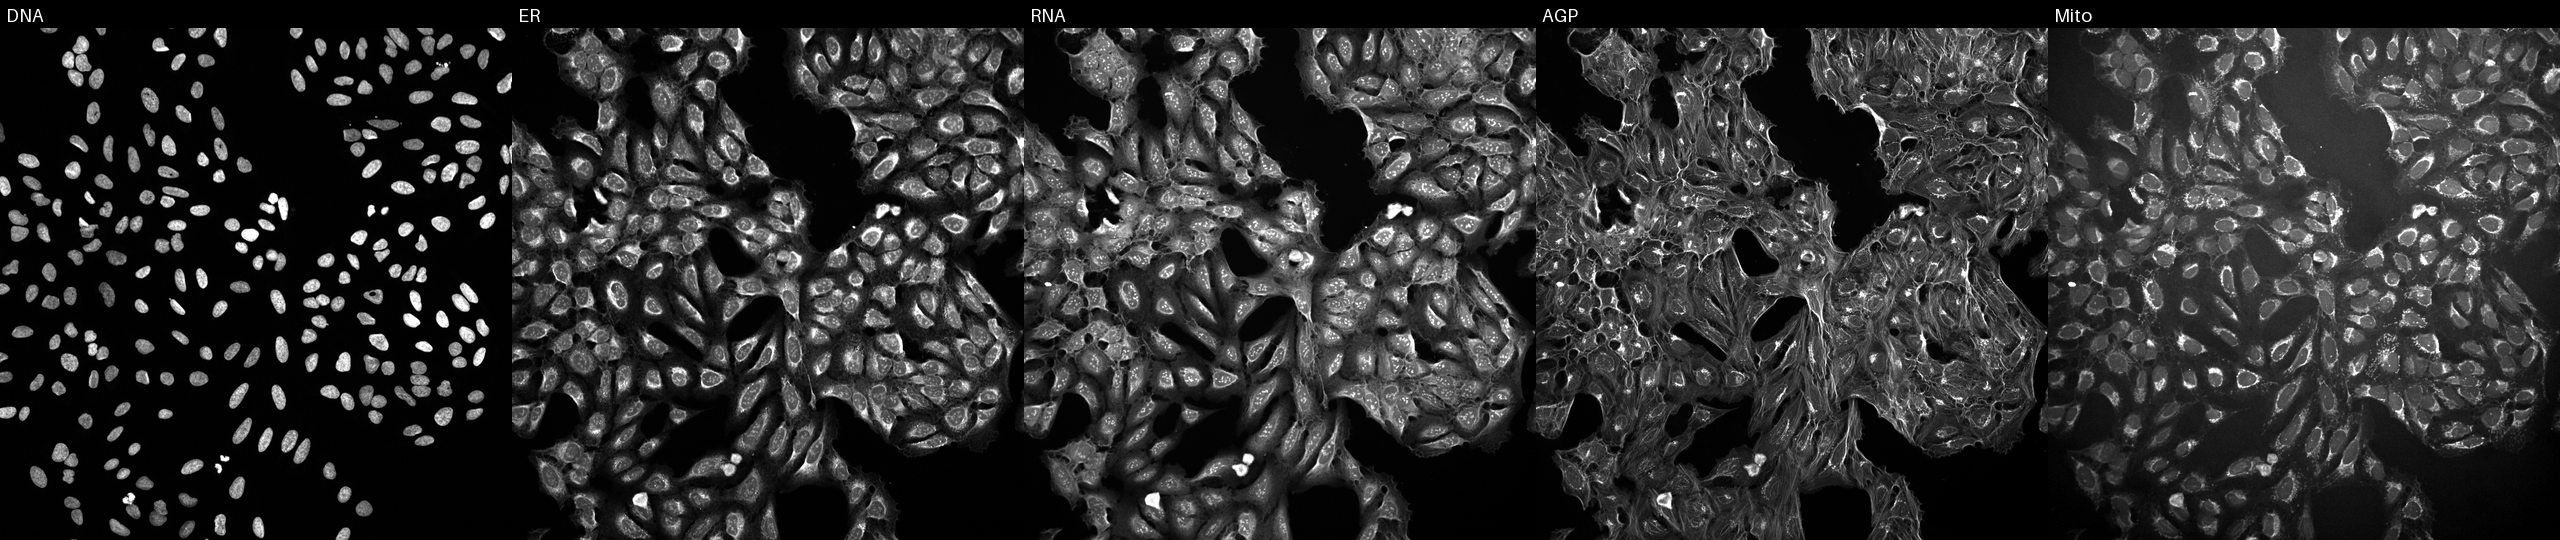
U2OS cells, Cell Painting assay, treated with DMSO vehicle only (negative control) (JUMP id JCP2022_033924). The five panels, left to right, show DNA (nuclei); ER (endoplasmic reticulum); RNA (nucleoli and cytoplasmic RNA); AGP (actin cytoskeleton, Golgi, and plasma membrane); Mito (mitochondria). Each panel is percentile-stretched 16-bit fluorescence.